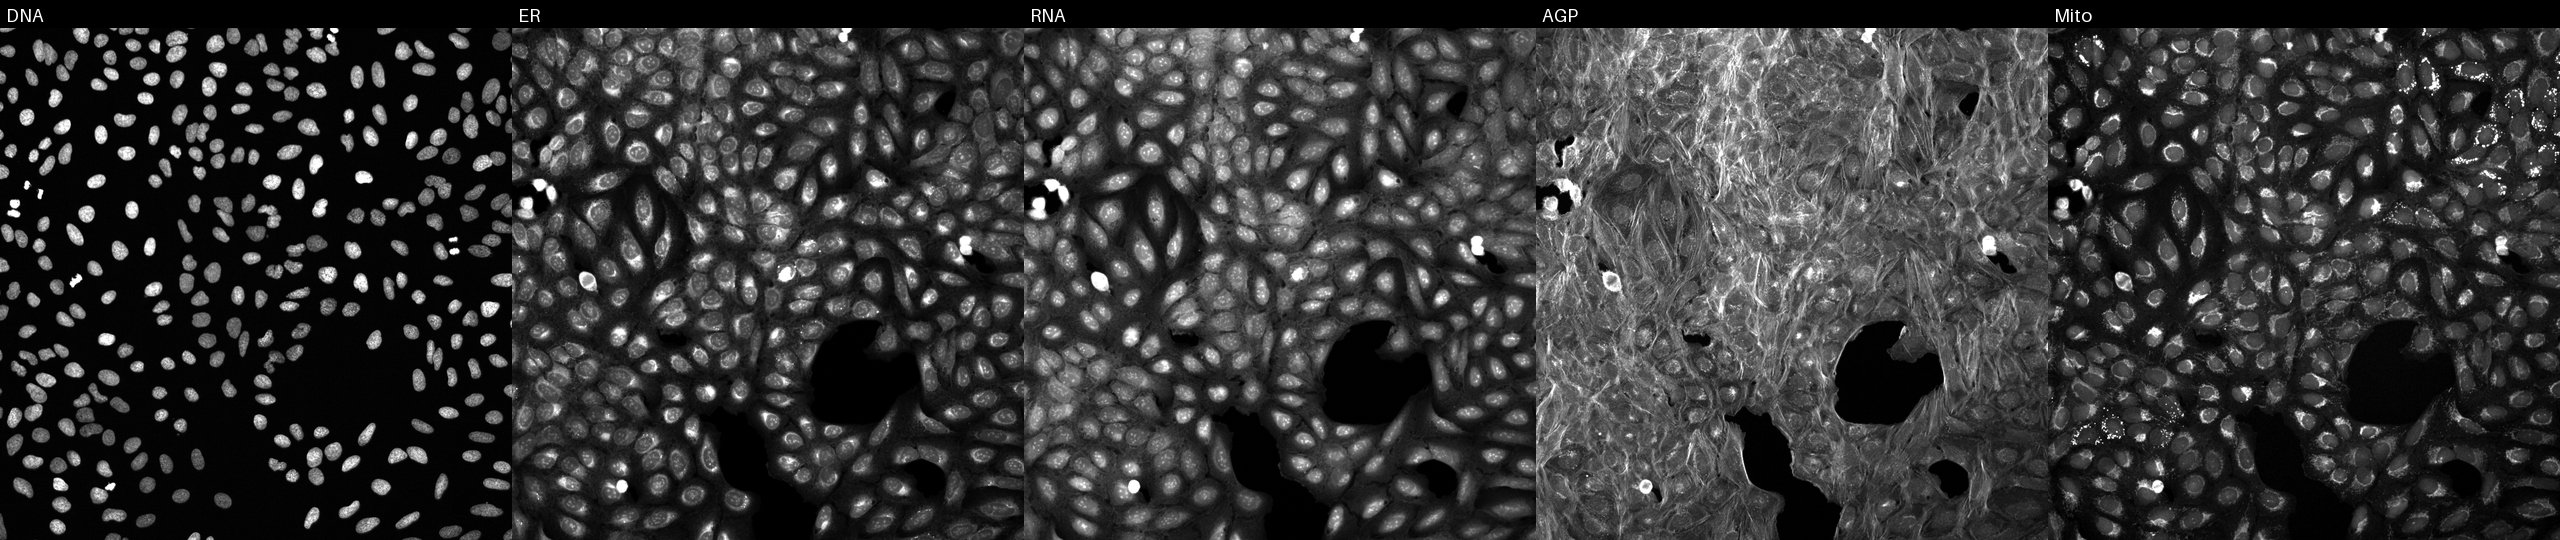
The five panels, left to right, show Hoechst 33342, concanavalin A, SYTO 14, phalloidin and WGA, MitoTracker. U2OS osteosarcoma cells exposed to a small-molecule compound [SMILES: OC(Cc1ccncc1)C(Cl)(Cl)Cl] (JUMP id JCP2022_058889). Cell Painting assay, JUMP-CP dataset.